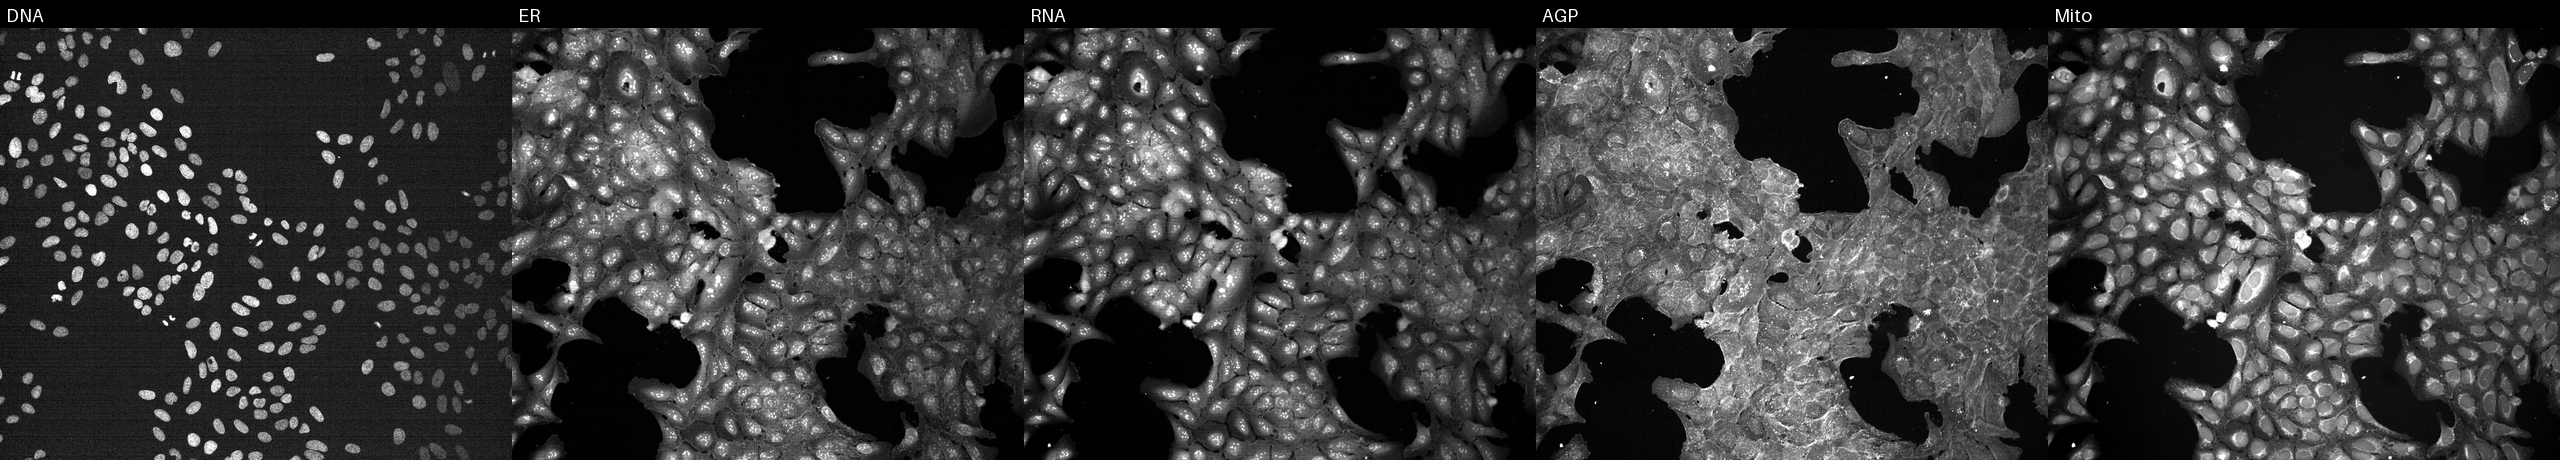
High-content fluorescence microscopy (Cell Painting). Cell line: U2OS. Perturbation: exposed to a small-molecule compound (InChIKey VFSVKVQMZDJFQX-UHFFFAOYSA-N) (JUMP id JCP2022_093678). From left to right: DNA, ER, RNA, AGP, and Mito. Source 7, plate CP1-SC1-25, well C21.